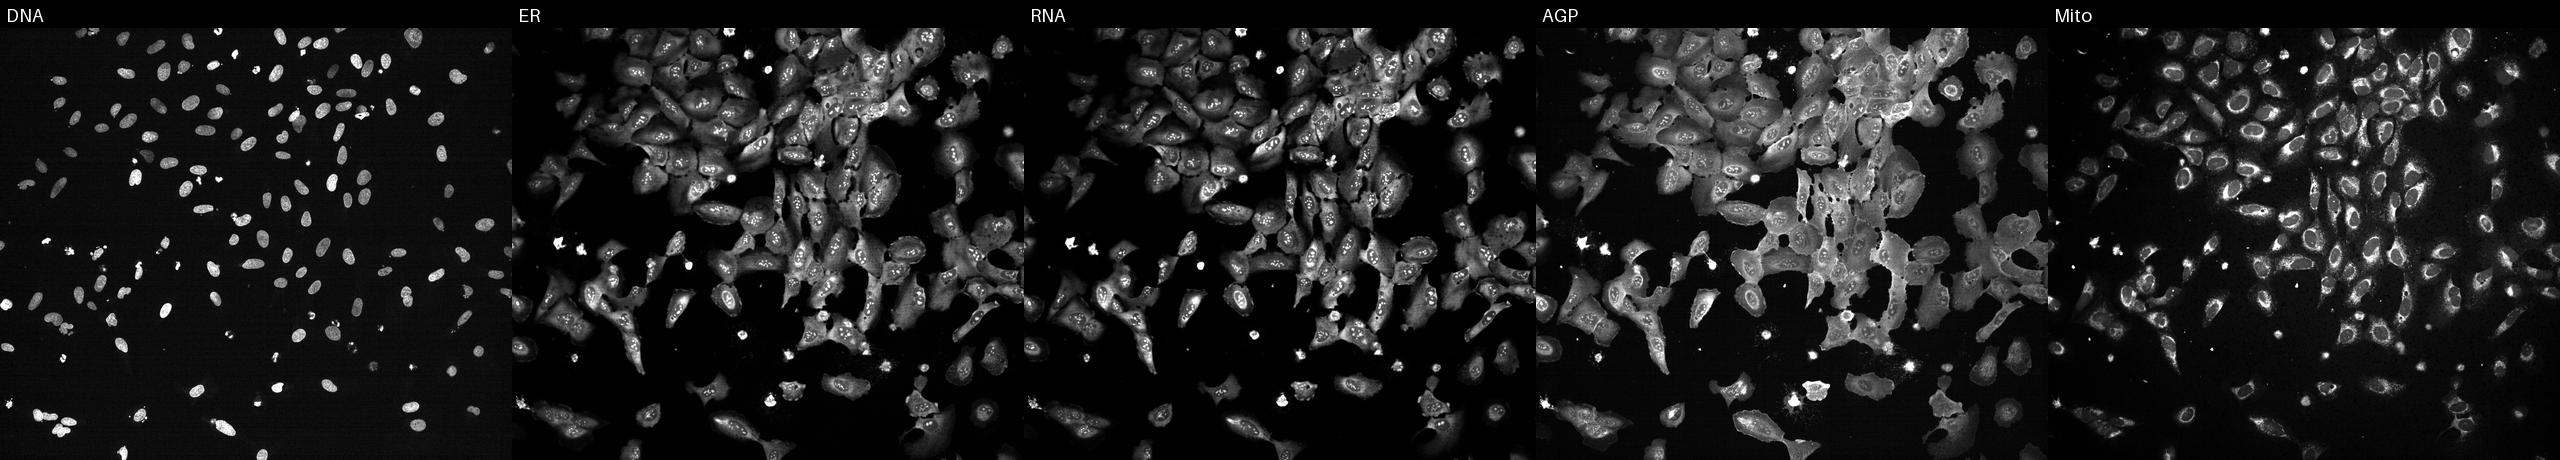
U2OS cells, Cell Painting assay, exposed to the positive-control compound TC-S-7004 (JUMP id JCP2022_012818). From left to right: DNA, ER, RNA, AGP, and Mito. Each panel is percentile-stretched 16-bit fluorescence.